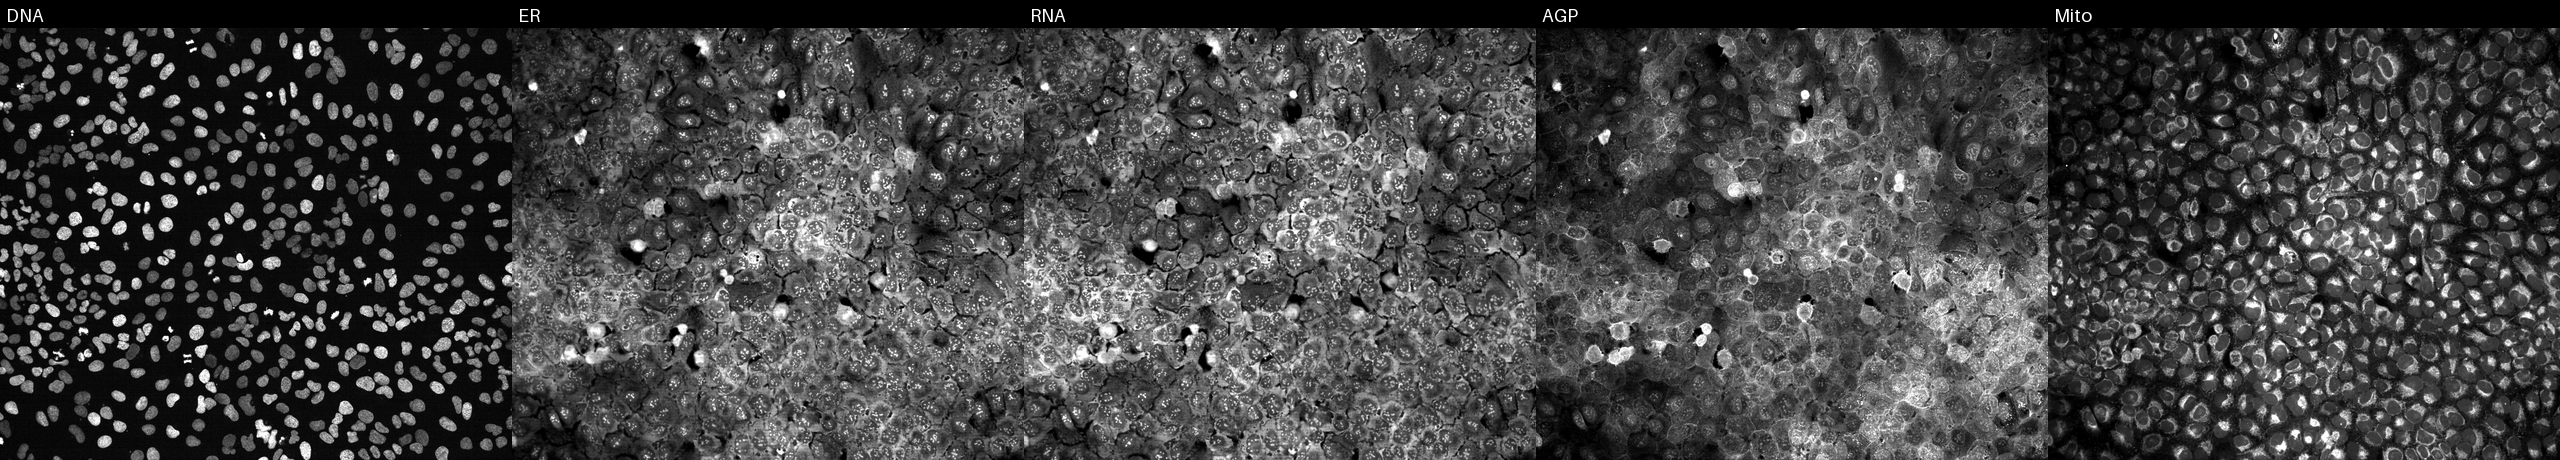
U2OS cells, Cell Painting assay, with KIF20B knocked out by CRISPR. Panels show, left to right, Hoechst 33342, concanavalin A, SYTO 14, phalloidin and WGA, MitoTracker. Each panel is percentile-stretched 16-bit fluorescence. Source 13, plate CP-CC9-R4-04, well B16.